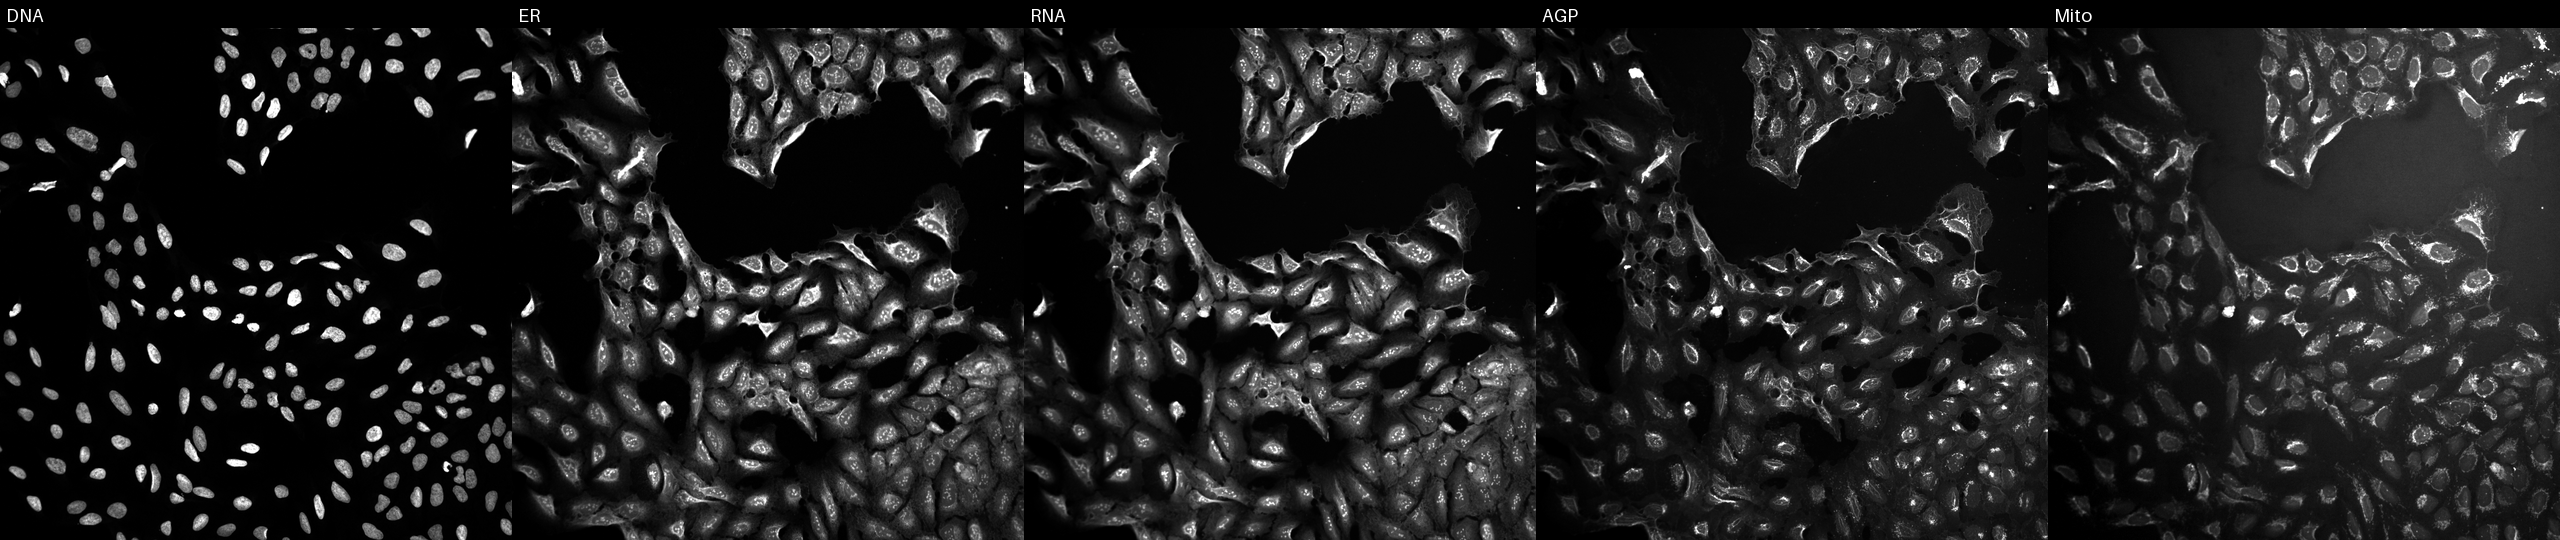
High-content fluorescence microscopy (Cell Painting). Cell line: U2OS. Perturbation: perturbed with a small-molecule compound (InChIKey LPGBXHWIQNZEJB-UHFFFAOYSA-N) (JUMP id JCP2022_050873). From left to right: DNA (nuclei); ER (endoplasmic reticulum); RNA (nucleoli and cytoplasmic RNA); AGP (actin cytoskeleton, Golgi, and plasma membrane); Mito (mitochondria). Source 10, plate Dest210803-153958, well J21.